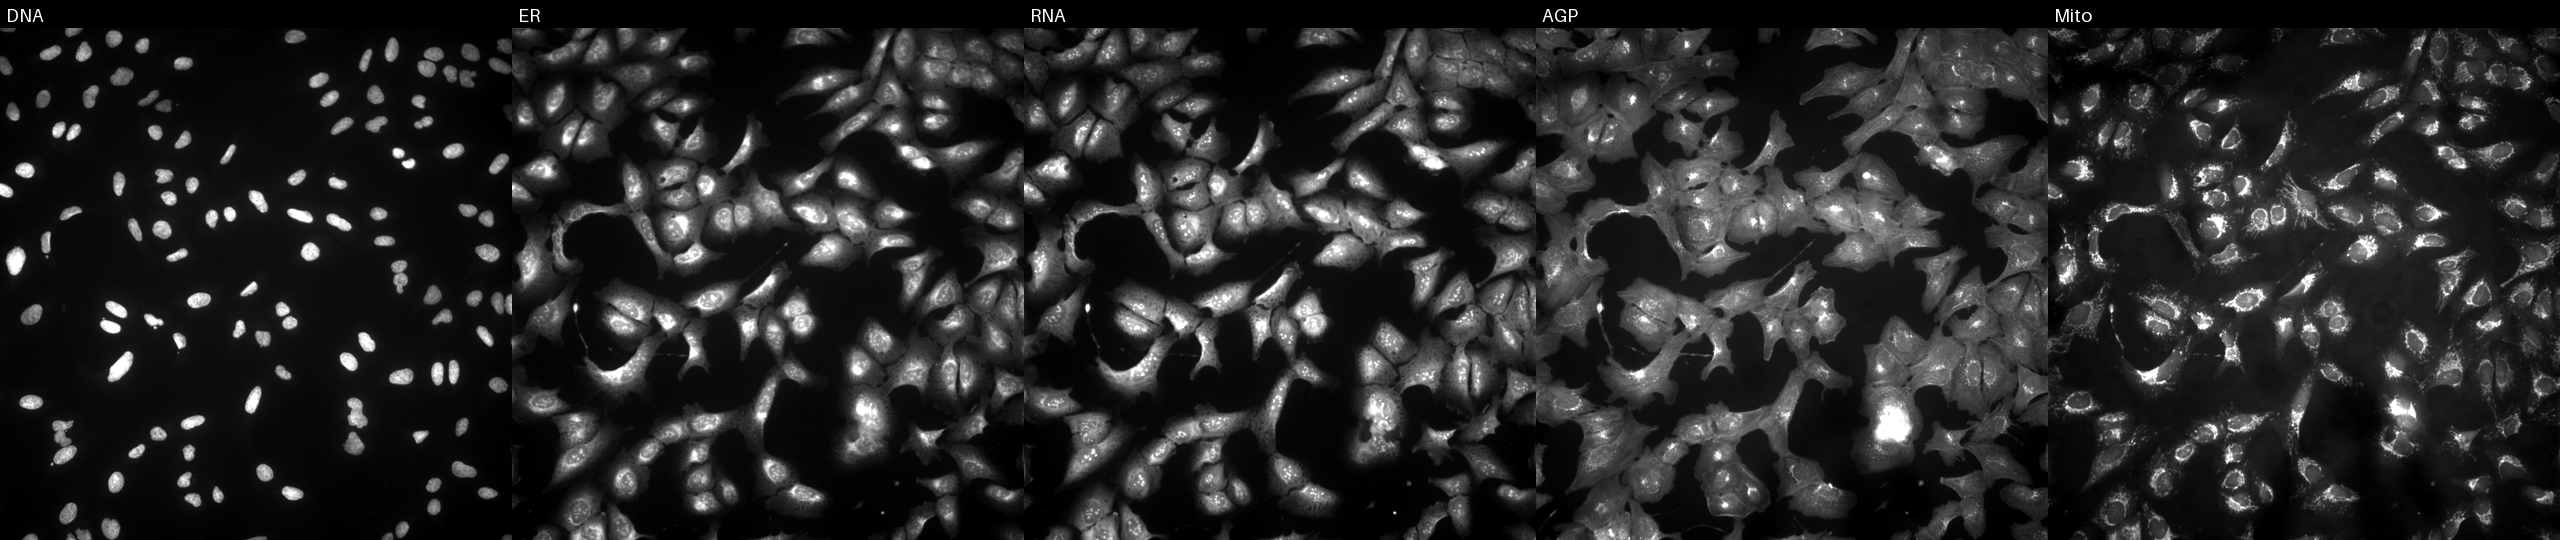
This image strip shows the five Cell Painting channels for a single field of U2OS cells transduced with an ORF construct for RNF145 (JUMP id JCP2022_909042). The five panels, left to right, show DNA, ER, RNA, AGP, and Mito.